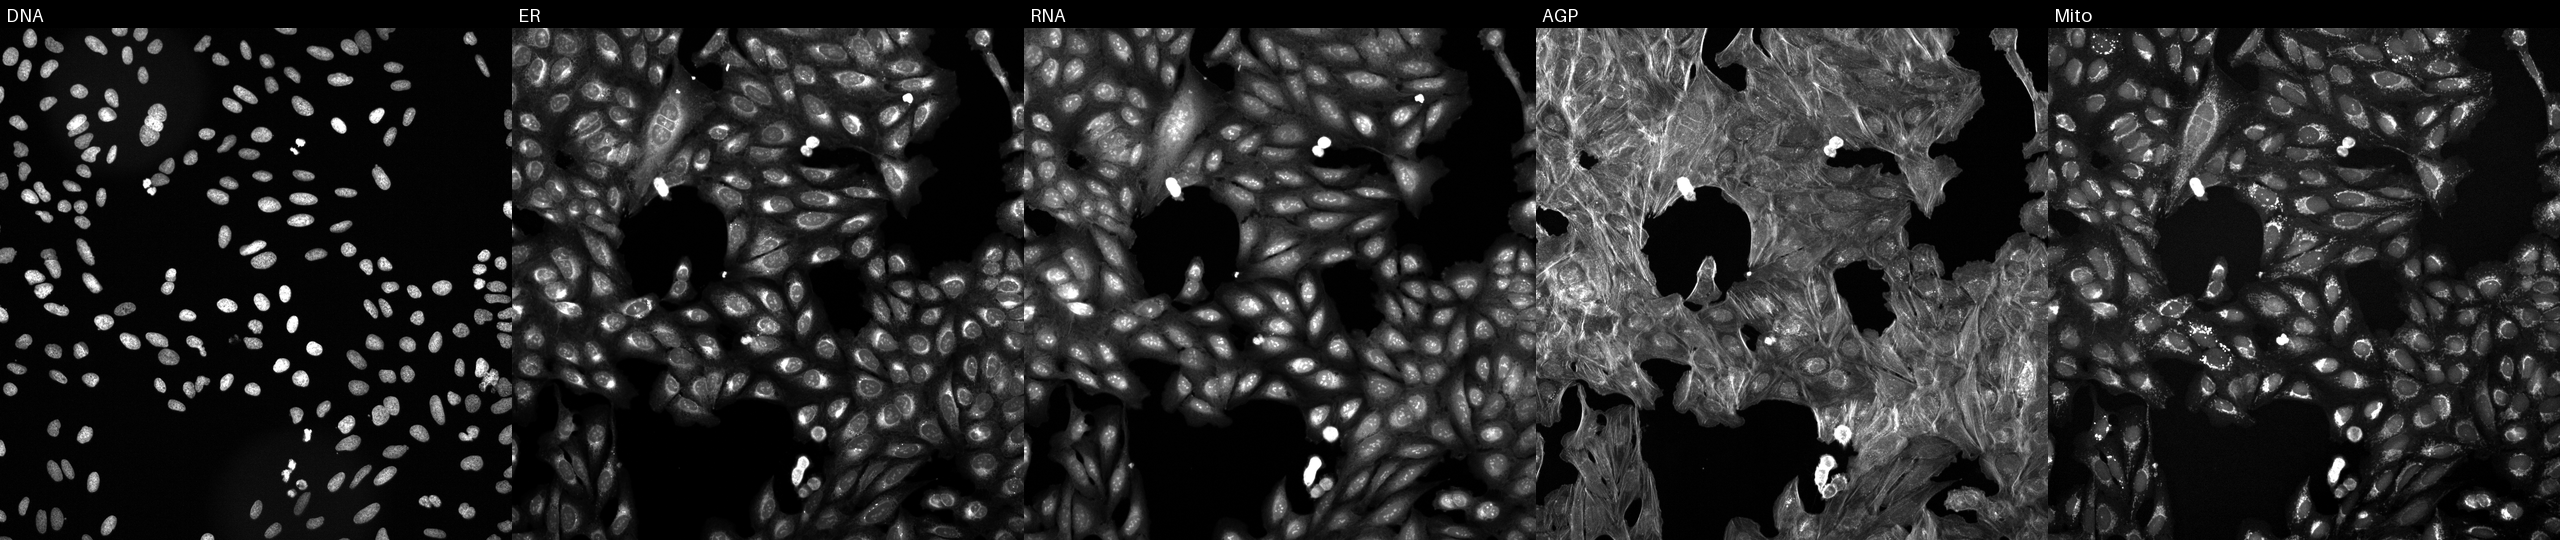
Panels show, left to right, DNA (nuclei); ER (endoplasmic reticulum); RNA (nucleoli and cytoplasmic RNA); AGP (actin cytoskeleton, Golgi, and plasma membrane); Mito (mitochondria). U2OS osteosarcoma cells exposed to a small-molecule compound (InChIKey VCKUSRYTPJJLNI-UHFFFAOYSA-N). Cell Painting assay, JUMP-CP dataset. Source 6, plate 110000293081, well N24.